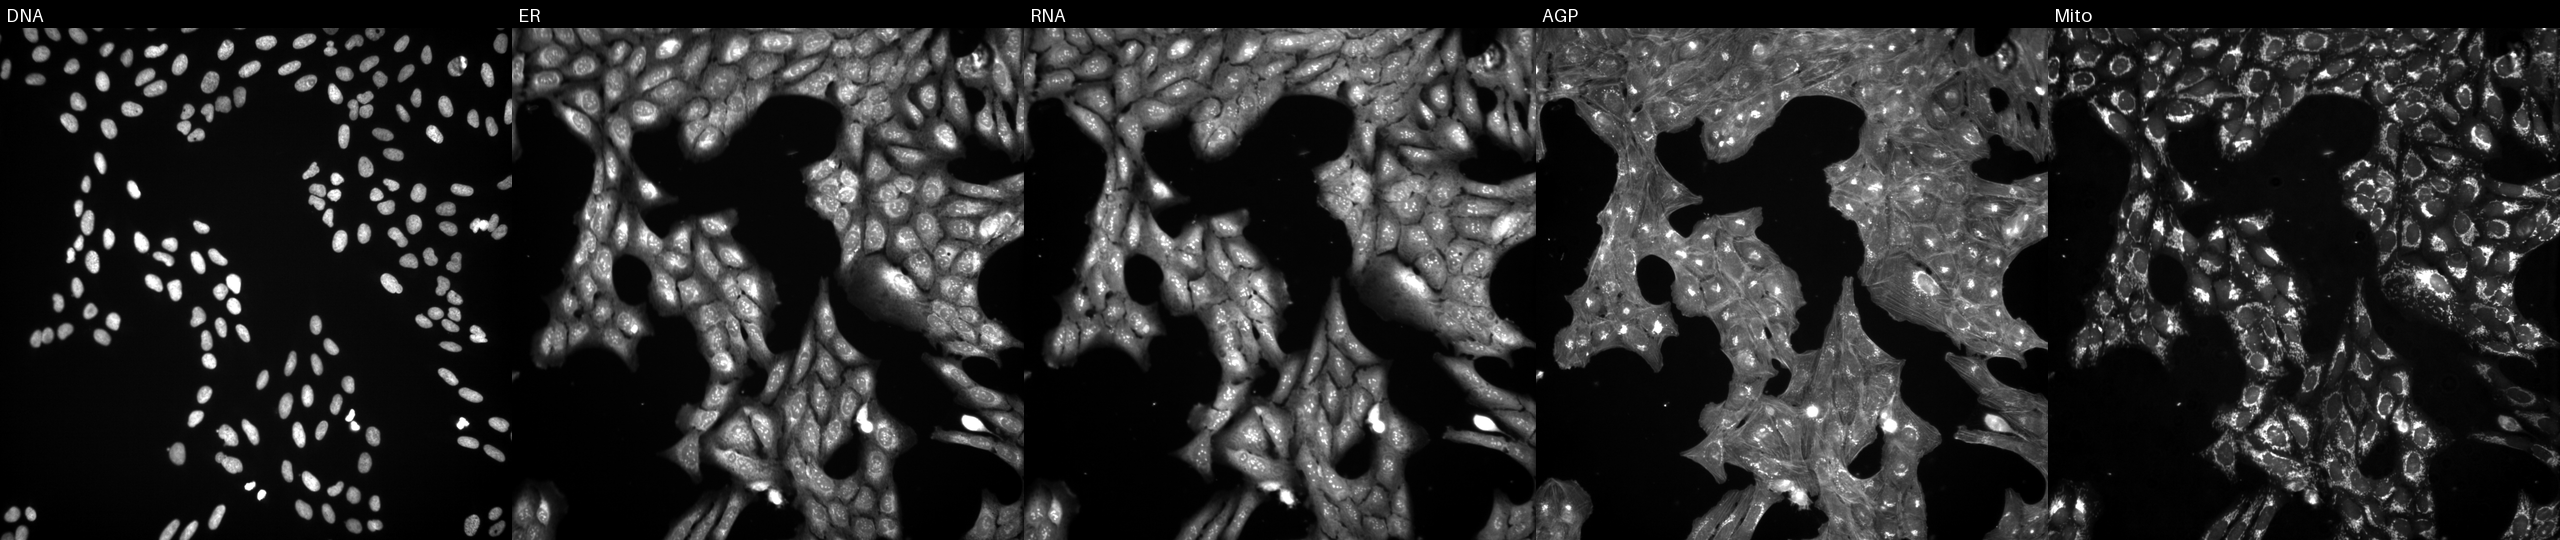
JUMP Cell Painting — COMPOUND plate. U2OS cells exposed to the positive-control compound dexamethasone (JUMP id JCP2022_025848). Channels (left→right): Hoechst 33342, concanavalin A, SYTO 14, phalloidin and WGA, MitoTracker. Source 3, plate BR5867a3, well K01.